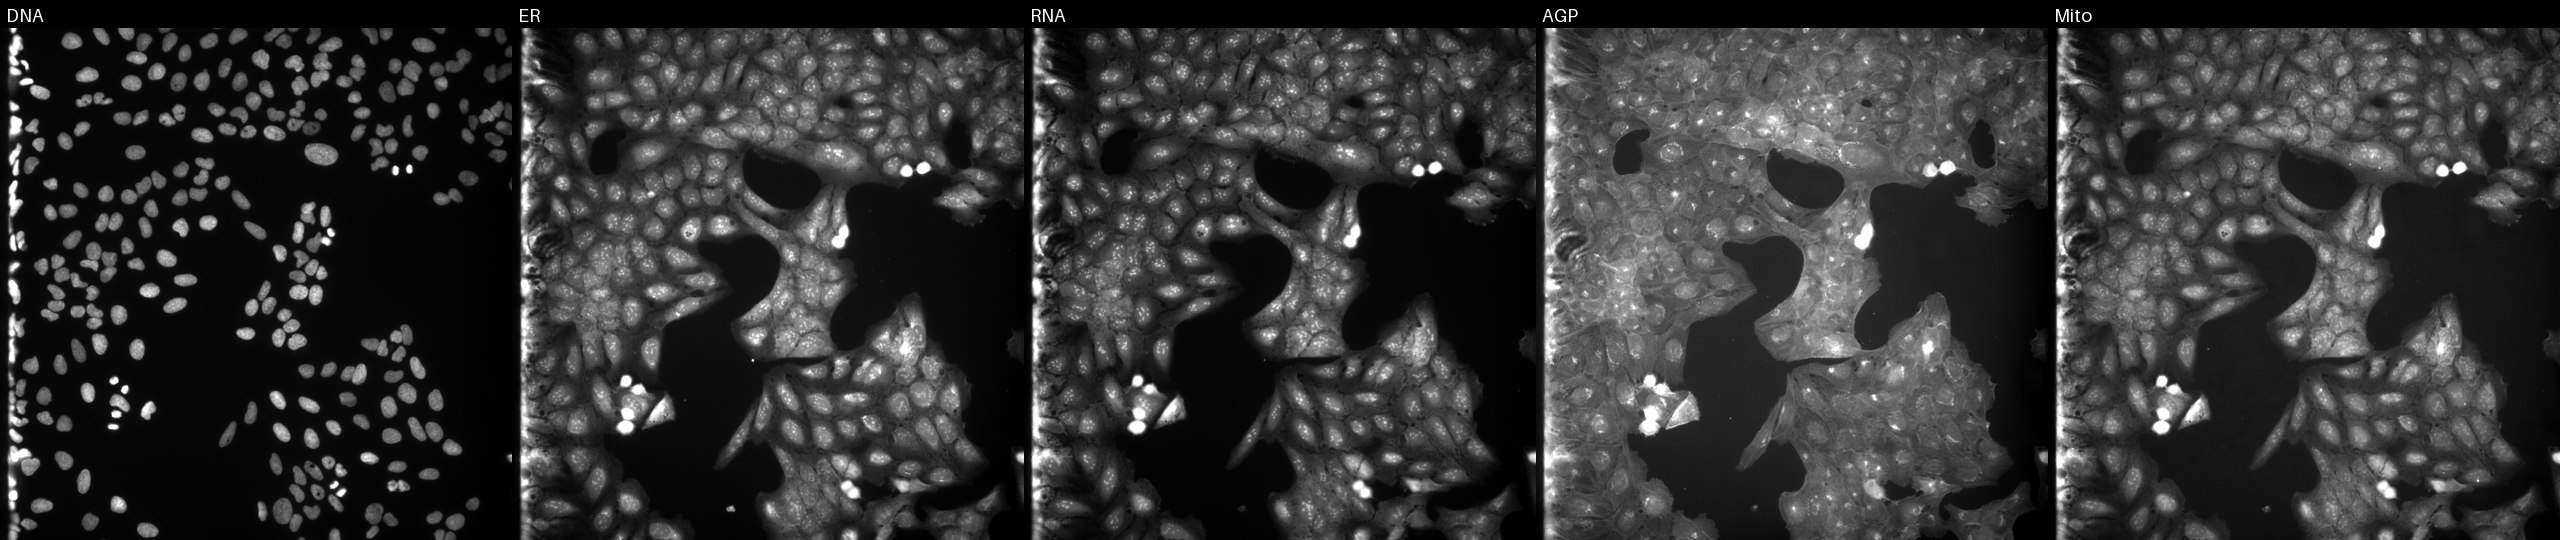
U2OS cells, Cell Painting assay, treated with a small-molecule compound (InChIKey NHRGJCJTJXYGDA-UHFFFAOYSA-N) (JUMP id JCP2022_059068). Panels show, left to right, Hoechst 33342, concanavalin A, SYTO 14, phalloidin and WGA, MitoTracker. Each panel is percentile-stretched 16-bit fluorescence.